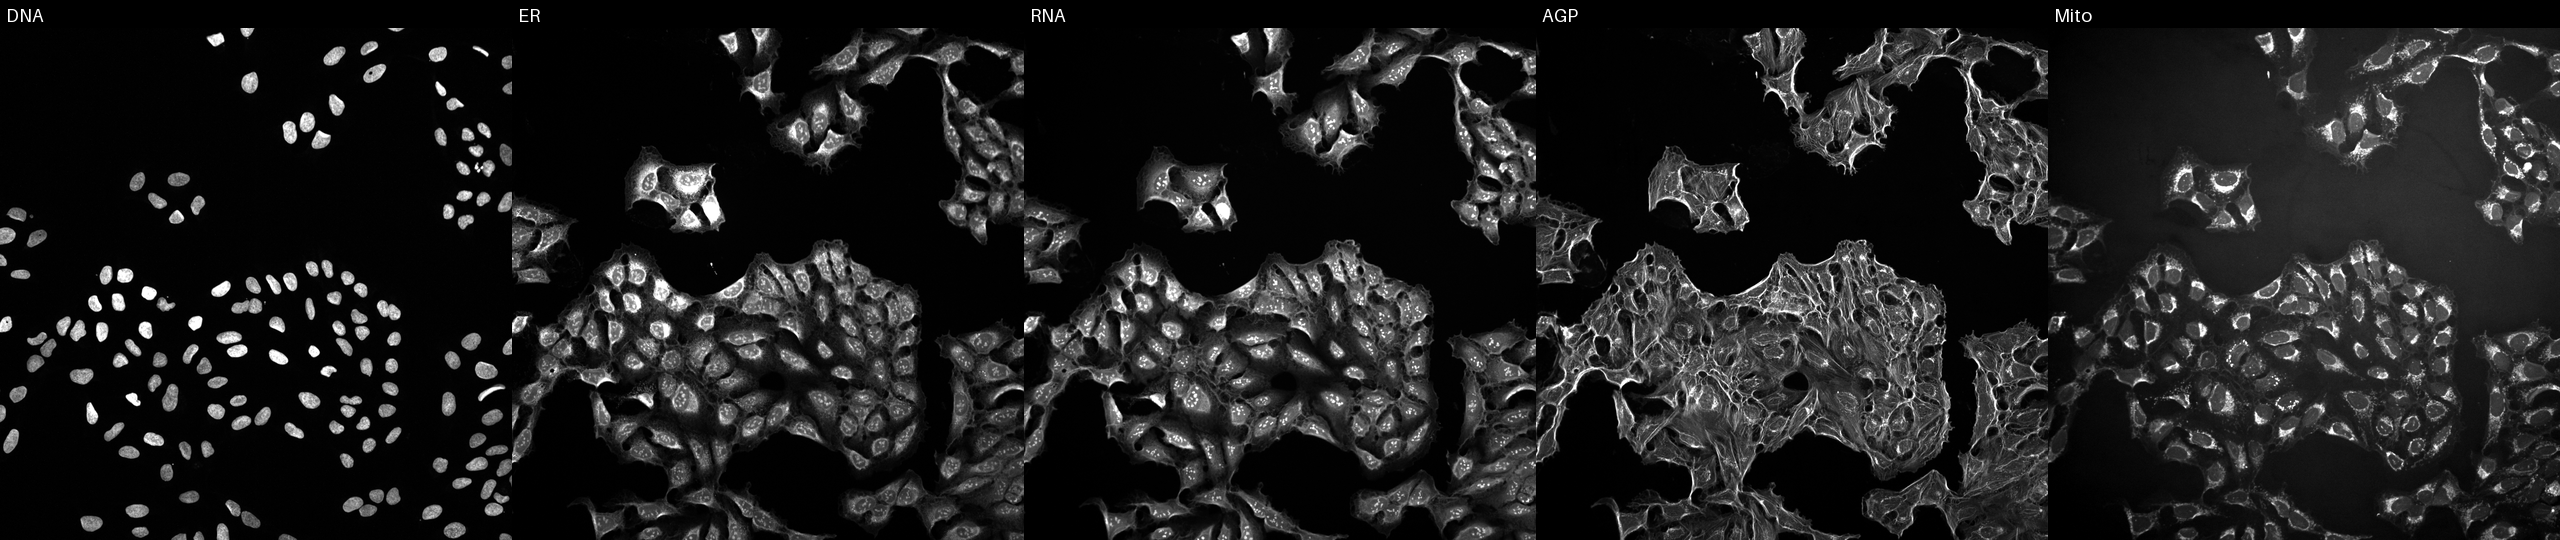
Five-channel Cell Painting image of U2OS cells perturbed with a small-molecule compound. From left to right: DNA (nuclei); ER (endoplasmic reticulum); RNA (nucleoli and cytoplasmic RNA); AGP (actin cytoskeleton, Golgi, and plasma membrane); Mito (mitochondria). Source 10, plate Dest210726-160150, well P10.